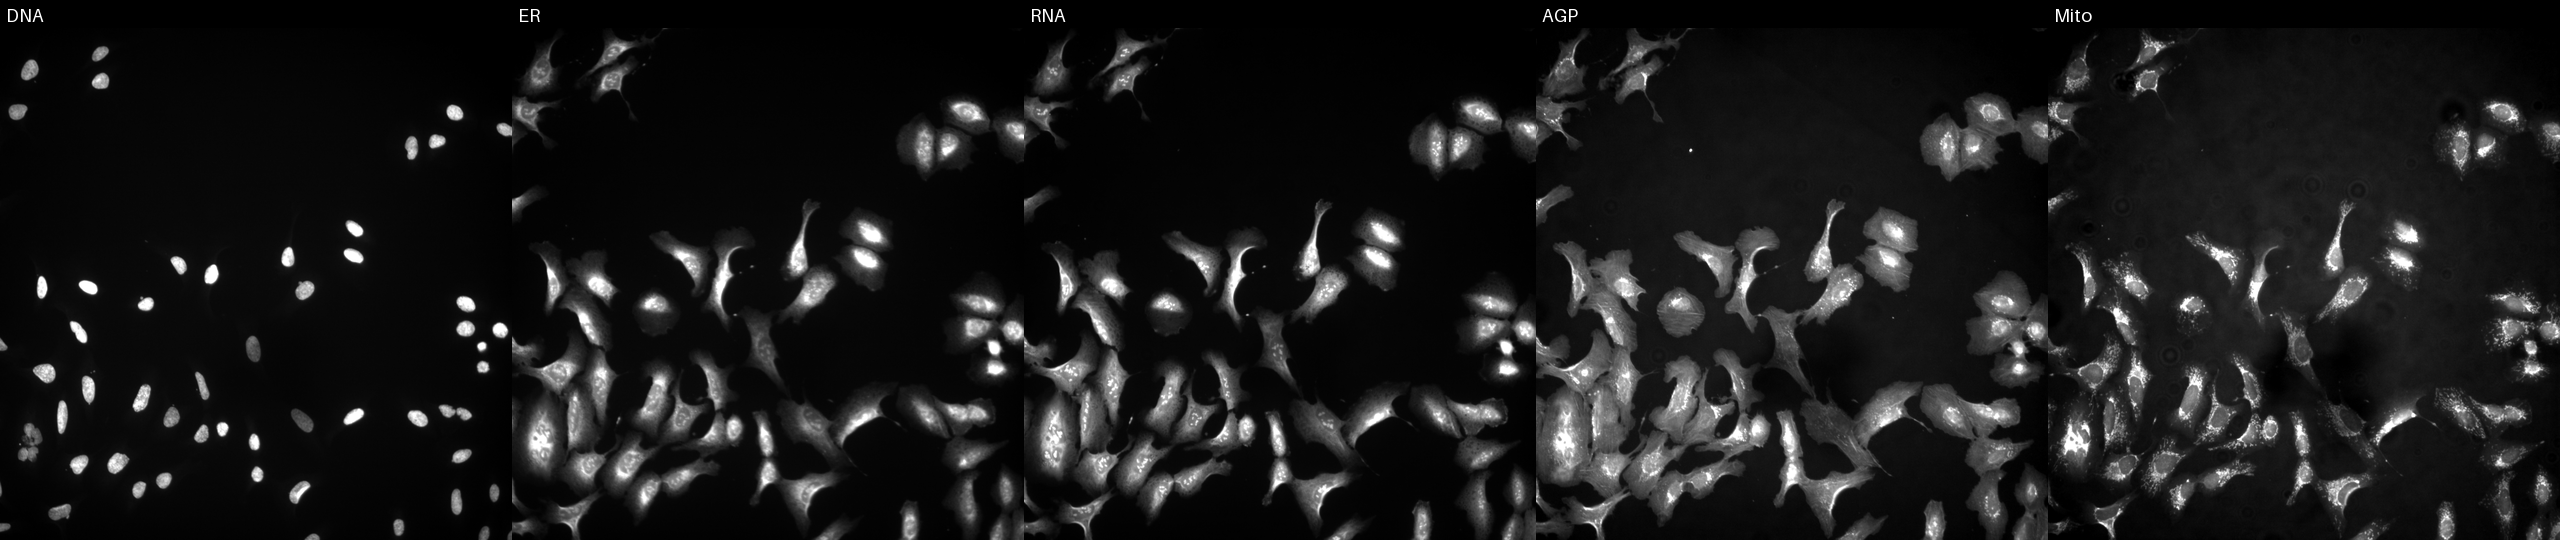
The five panels, left to right, show Hoechst 33342, concanavalin A, SYTO 14, phalloidin and WGA, MitoTracker. U2OS osteosarcoma cells with RND1 overexpressed (ORF) (JUMP id JCP2022_902832). Cell Painting assay, JUMP-CP dataset.